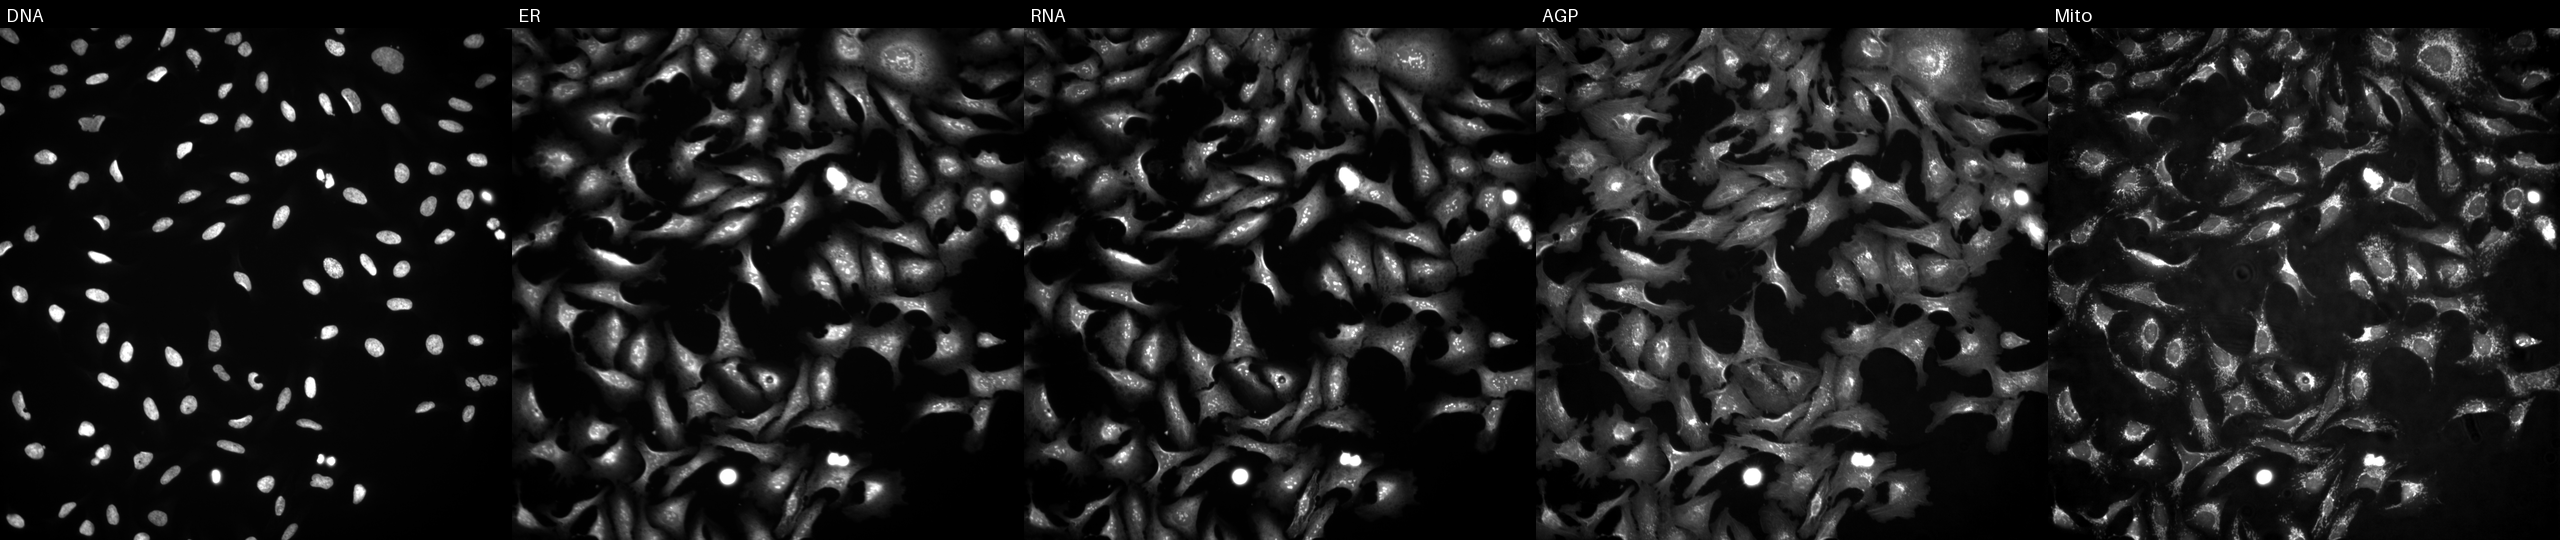
Channels (left→right): DNA (nuclei); ER (endoplasmic reticulum); RNA (nucleoli and cytoplasmic RNA); AGP (actin cytoskeleton, Golgi, and plasma membrane); Mito (mitochondria). U2OS osteosarcoma cells transduced with an ORF construct for CLCC1 (JUMP id JCP2022_907330). Cell Painting assay, JUMP-CP dataset.